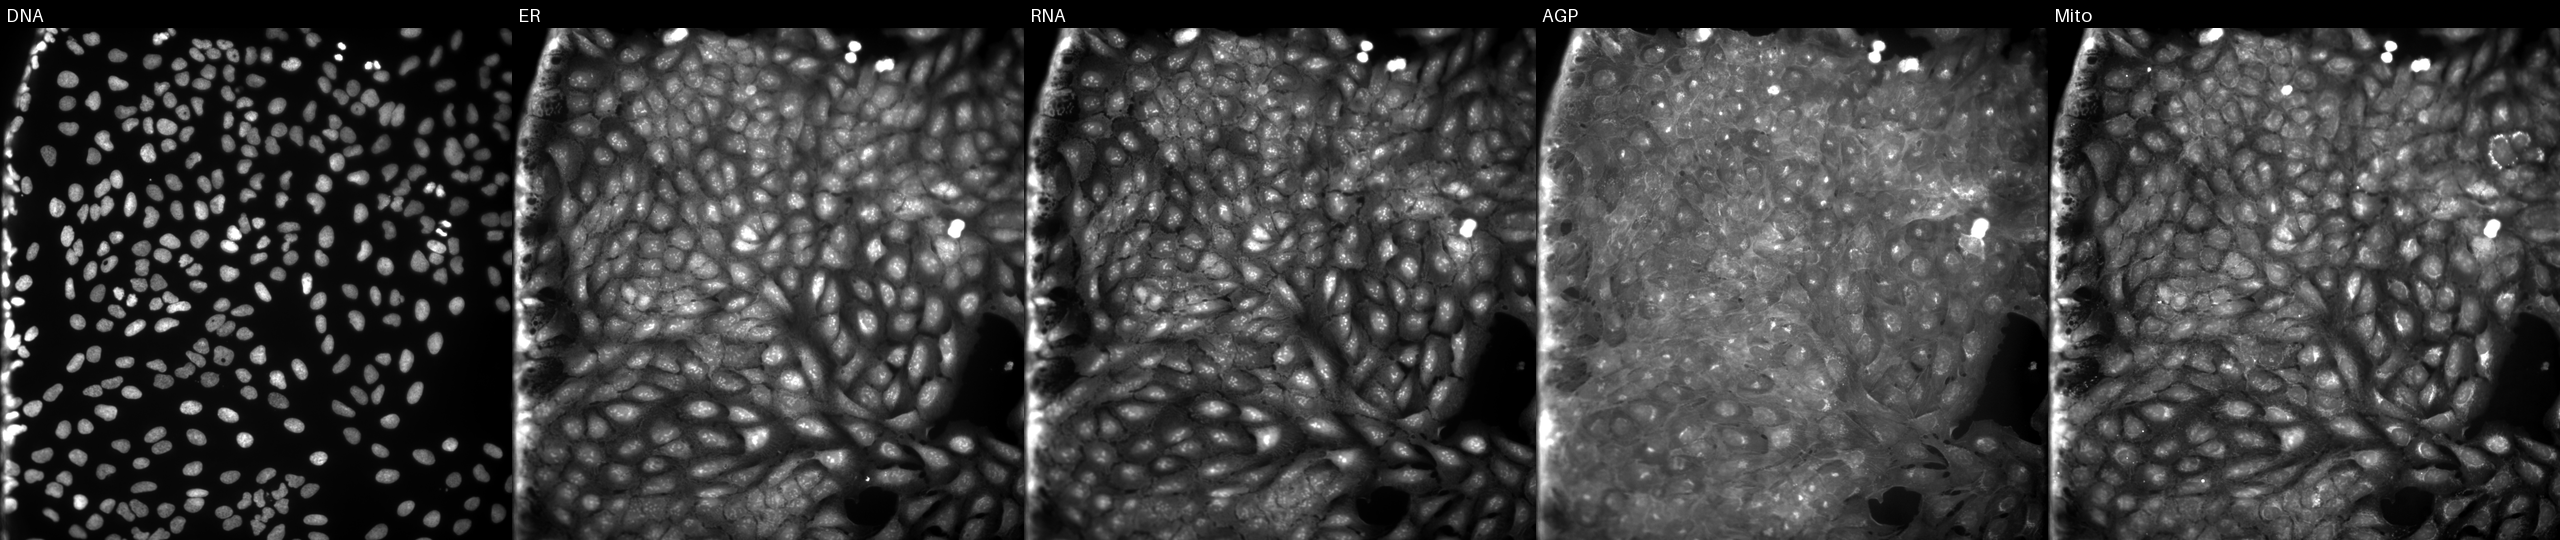
U2OS cells, Cell Painting assay, treated with a small-molecule compound (InChIKey KBCSQPZWZDYETK-UHFFFAOYSA-N) (JUMP id JCP2022_043443). Channels (left→right): DNA (nuclei); ER (endoplasmic reticulum); RNA (nucleoli and cytoplasmic RNA); AGP (actin cytoskeleton, Golgi, and plasma membrane); Mito (mitochondria). Each panel is percentile-stretched 16-bit fluorescence.